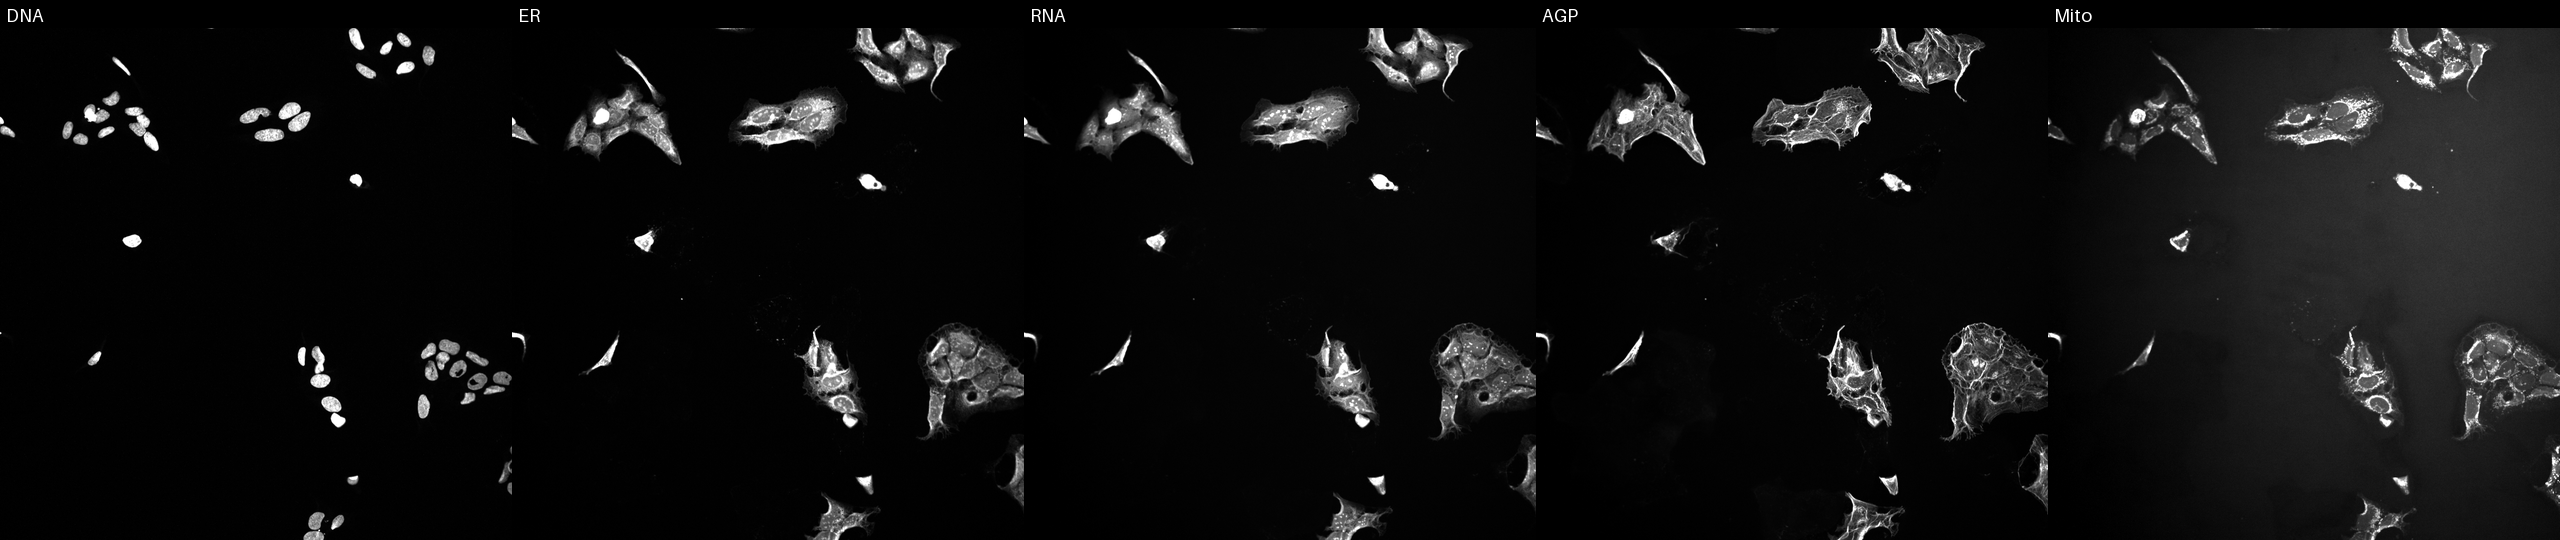
Channels (left→right): DNA (nuclei); ER (endoplasmic reticulum); RNA (nucleoli and cytoplasmic RNA); AGP (actin cytoskeleton, Golgi, and plasma membrane); Mito (mitochondria). U2OS osteosarcoma cells exposed to a small-molecule compound (InChIKey XXJWYDDUDKYVKI-UHFFFAOYSA-N) (JUMP id JCP2022_106680). Cell Painting assay, JUMP-CP dataset. Source 10, plate Dest210726-160150, well M20.